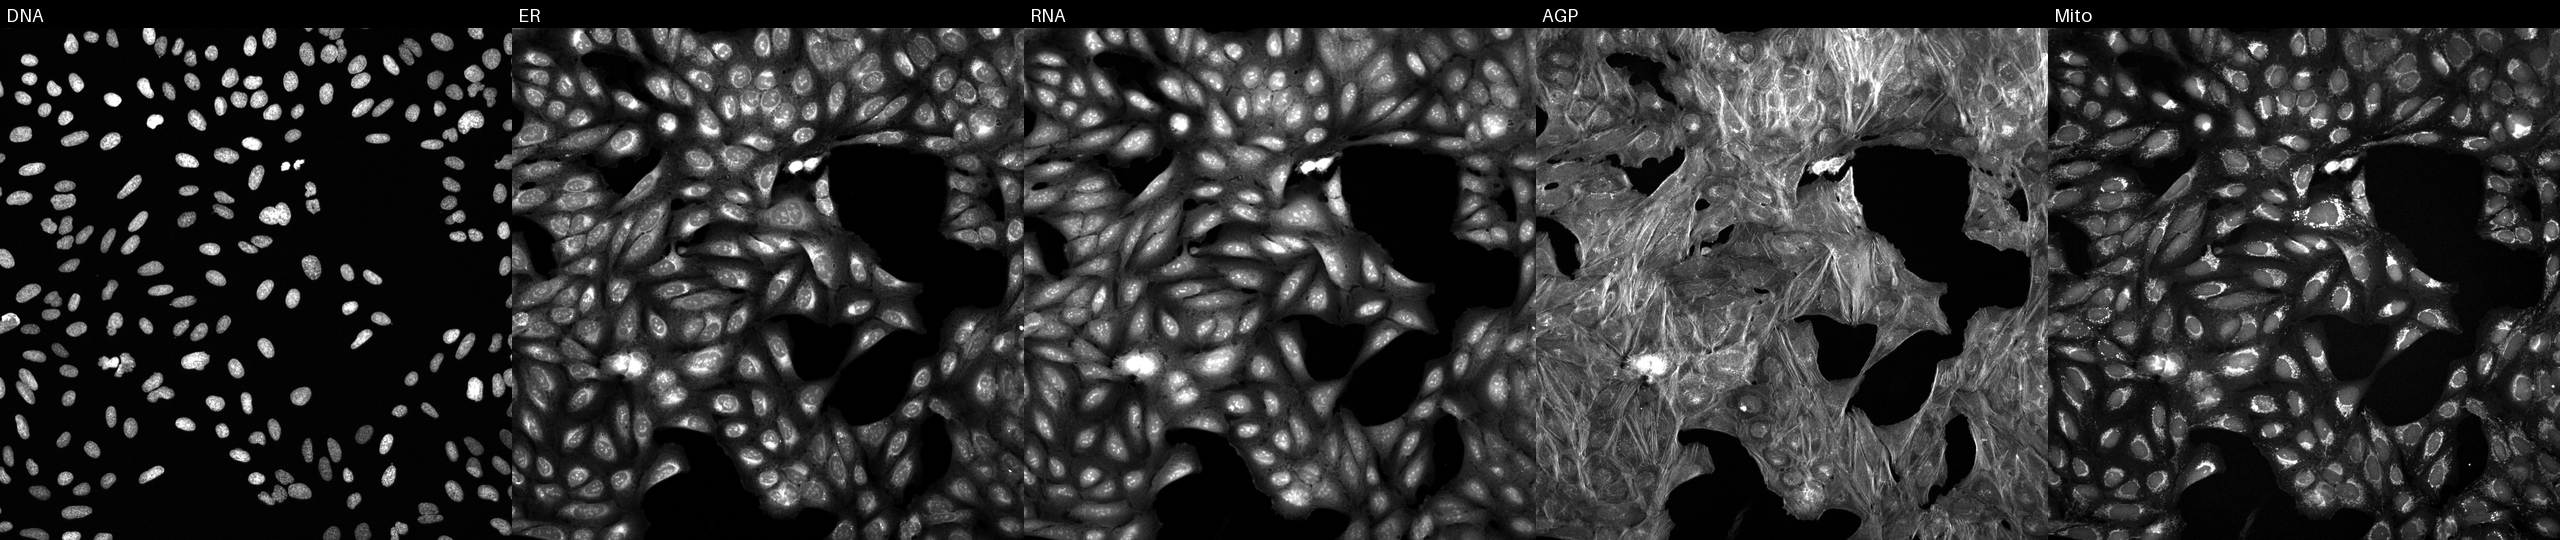
High-content fluorescence microscopy (Cell Painting). Cell line: U2OS. Perturbation: treated with DMSO vehicle only (negative control). The five panels, left to right, show DNA (nuclei); ER (endoplasmic reticulum); RNA (nucleoli and cytoplasmic RNA); AGP (actin cytoskeleton, Golgi, and plasma membrane); Mito (mitochondria). Source 6, plate 110000293093, well N07.